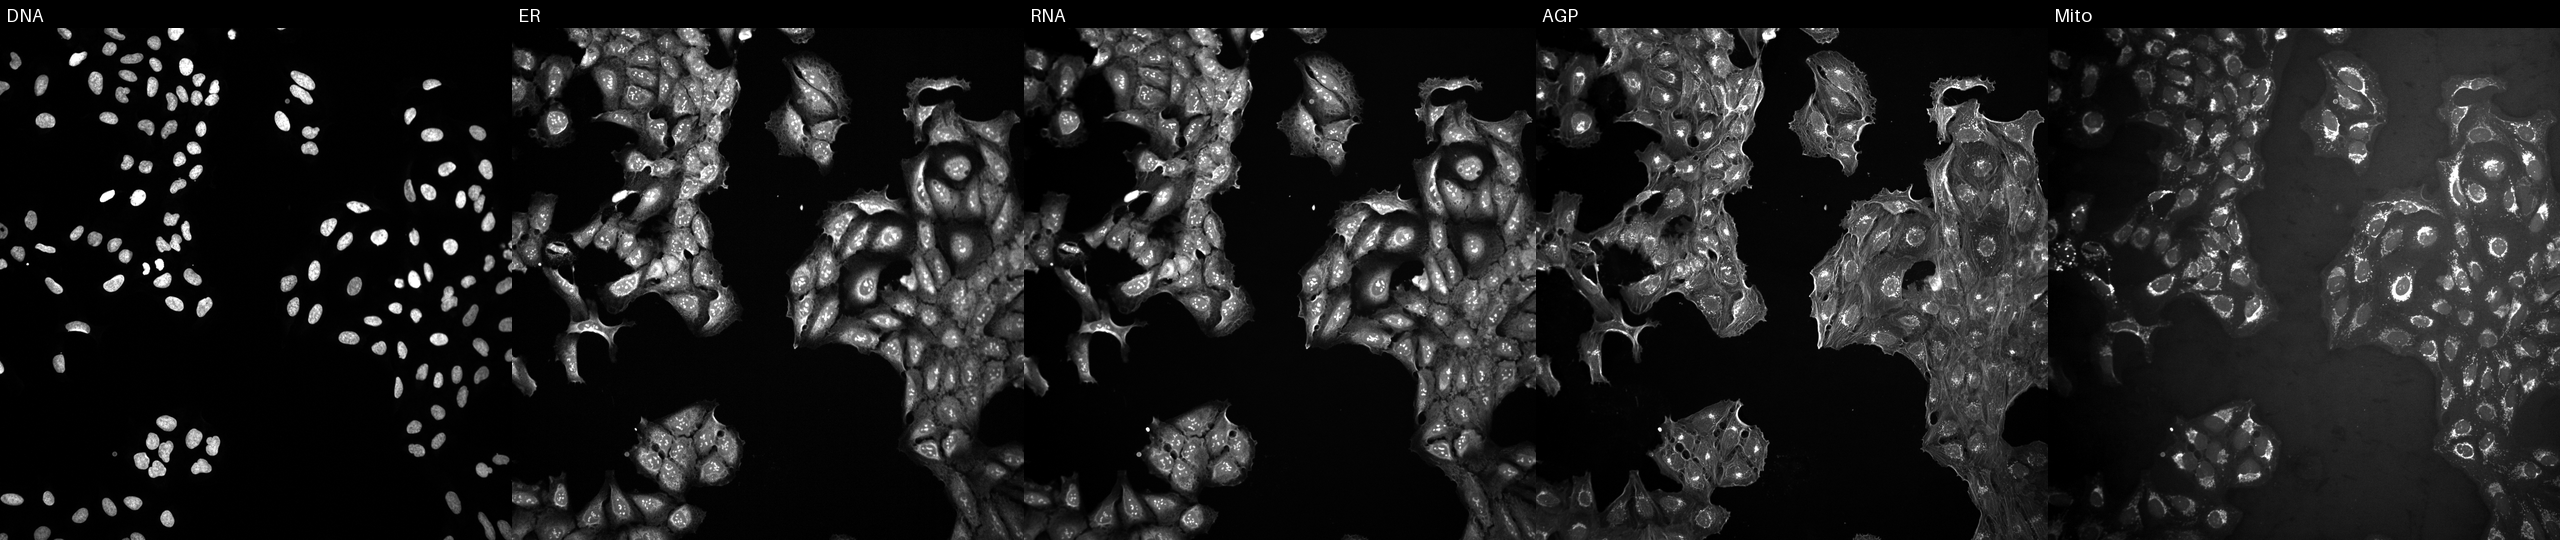
U2OS cells, Cell Painting assay, in an empty control well (no perturbation). From left to right: DNA, ER, RNA, AGP, and Mito. Each panel is percentile-stretched 16-bit fluorescence. Source 10, plate Dest210531-152149, well L20.